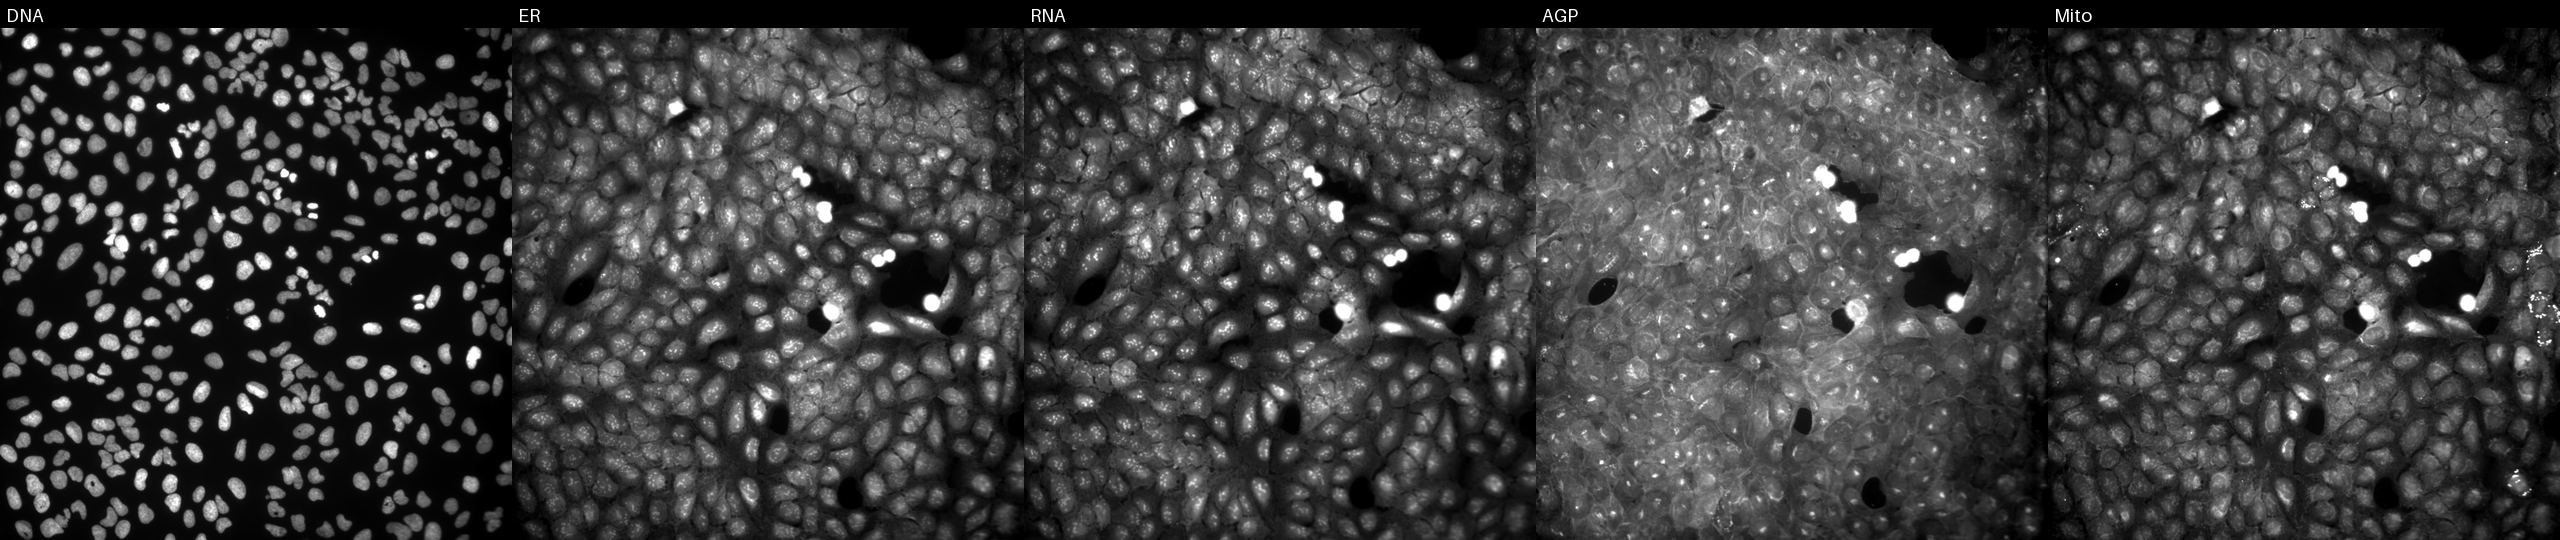
High-content fluorescence microscopy (Cell Painting). Cell line: U2OS. Perturbation: treated with a small-molecule compound (InChIKey CSOMHMHYUVRRBR-UHFFFAOYSA-N) [SMILES: Cc1cccc(C)c1OCC(O)CN1CCN(c2ccccc2)CC1] (JUMP id JCP2022_013168). Panels show, left to right, DNA, ER, RNA, AGP, and Mito.